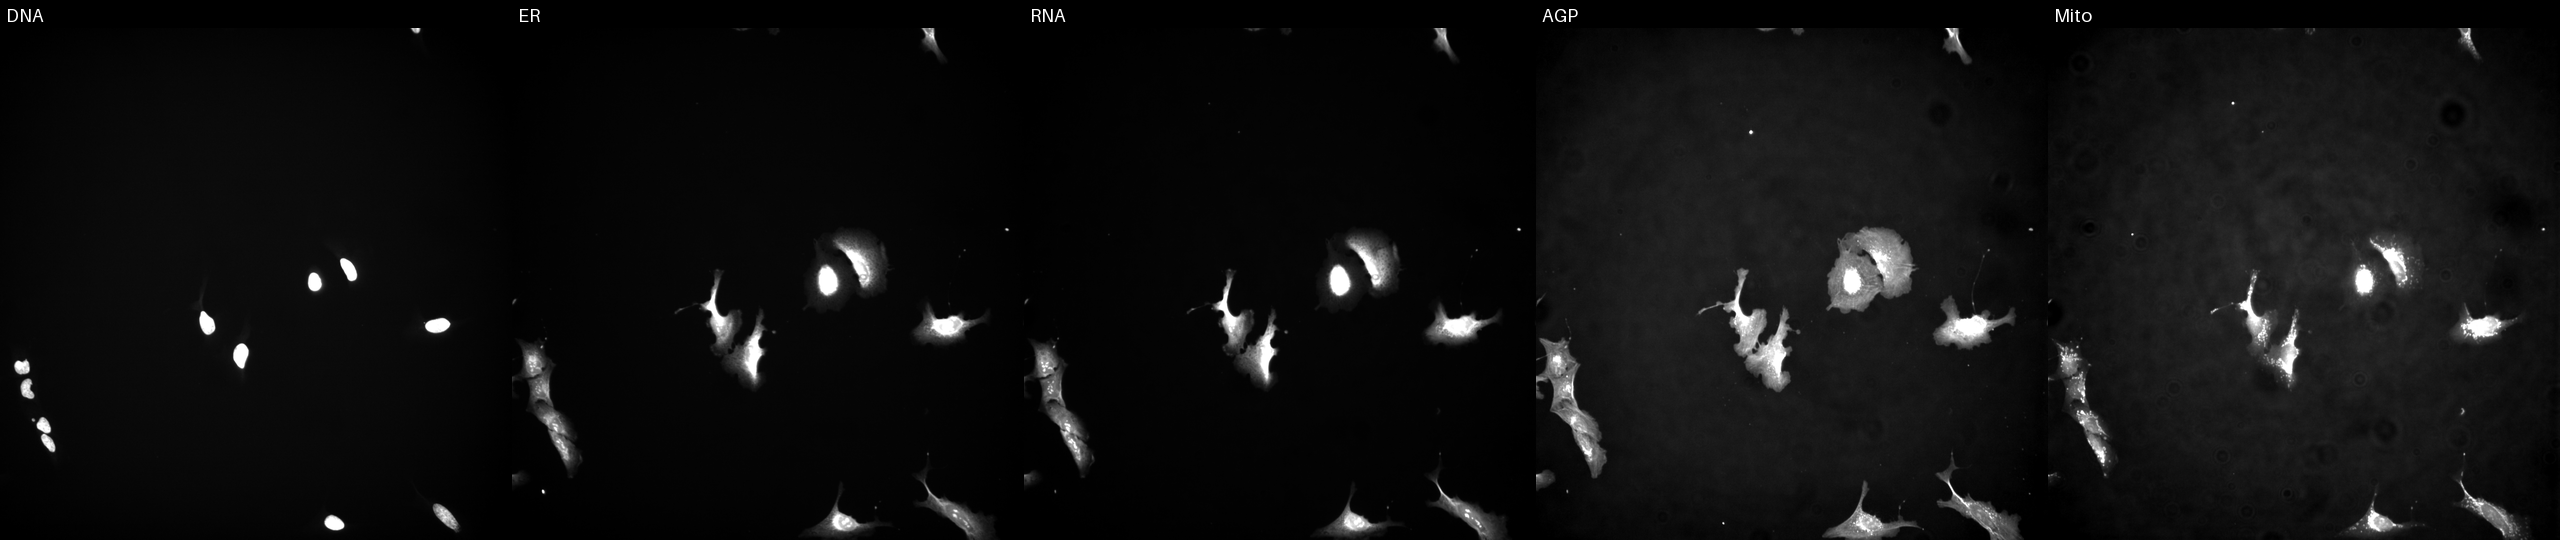
This image strip shows the five Cell Painting channels for a single field of U2OS cells transduced with an ORF construct for PKDCC (JUMP id JCP2022_914221). Channels (left→right): Hoechst 33342, concanavalin A, SYTO 14, phalloidin and WGA, MitoTracker. Source 4, plate BR00123945, well M07.